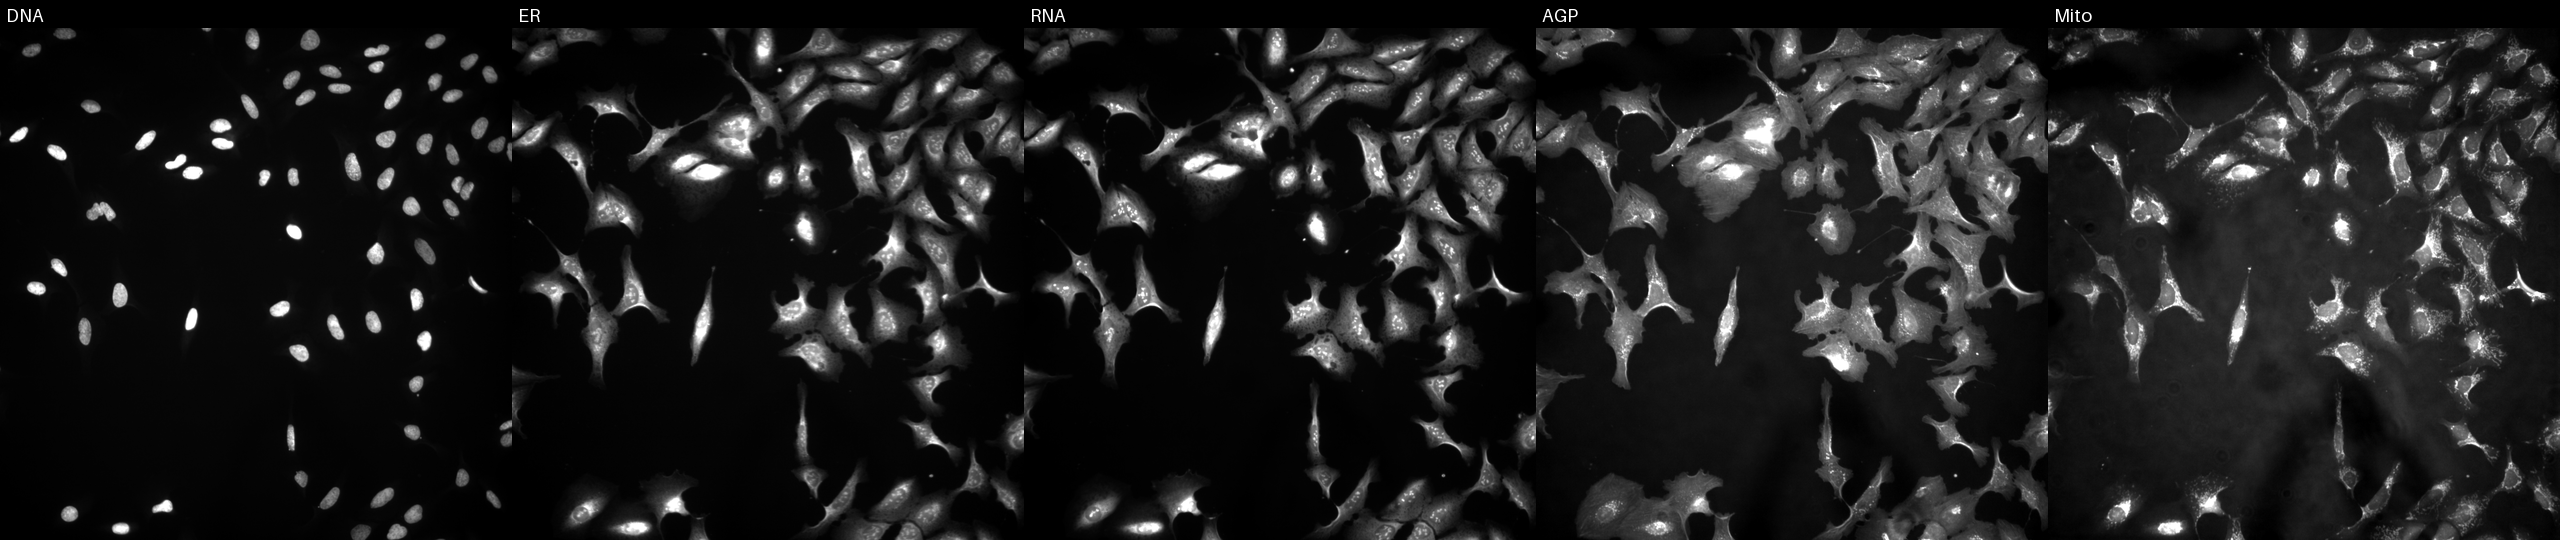
High-content fluorescence microscopy (Cell Painting). Cell line: U2OS. Perturbation: transduced with an ORF construct for ICA1. Panels show, left to right, DNA (nuclei); ER (endoplasmic reticulum); RNA (nucleoli and cytoplasmic RNA); AGP (actin cytoskeleton, Golgi, and plasma membrane); Mito (mitochondria). Source 4, plate BR00121543, well J13.